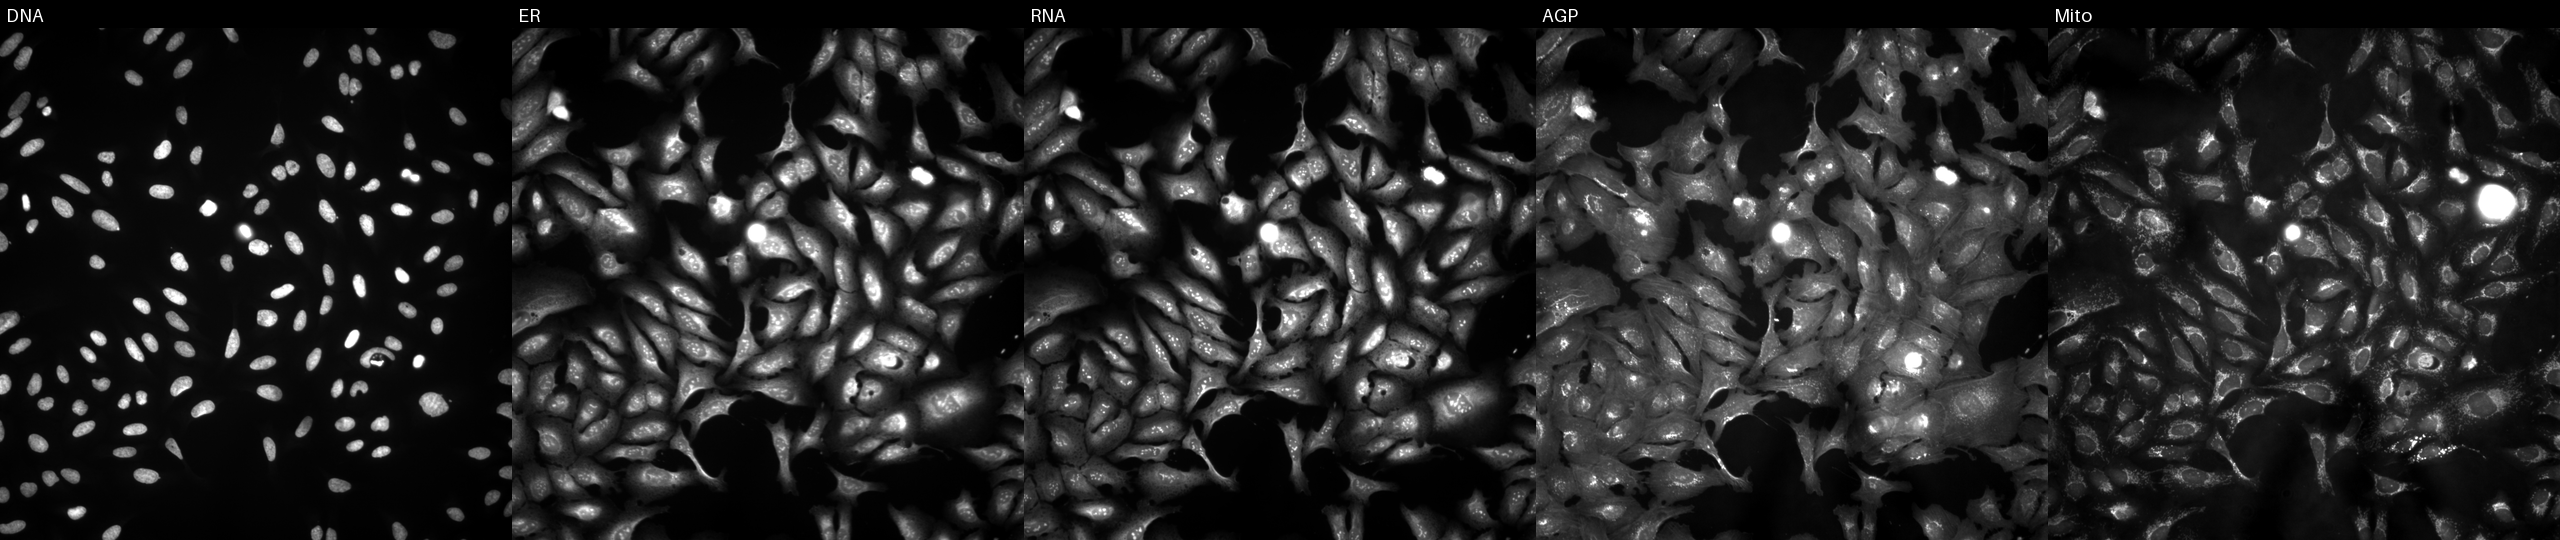
Five-channel Cell Painting image of U2OS cells transduced with an ORF construct for FAM71B. From left to right: DNA, ER, RNA, AGP, and Mito.